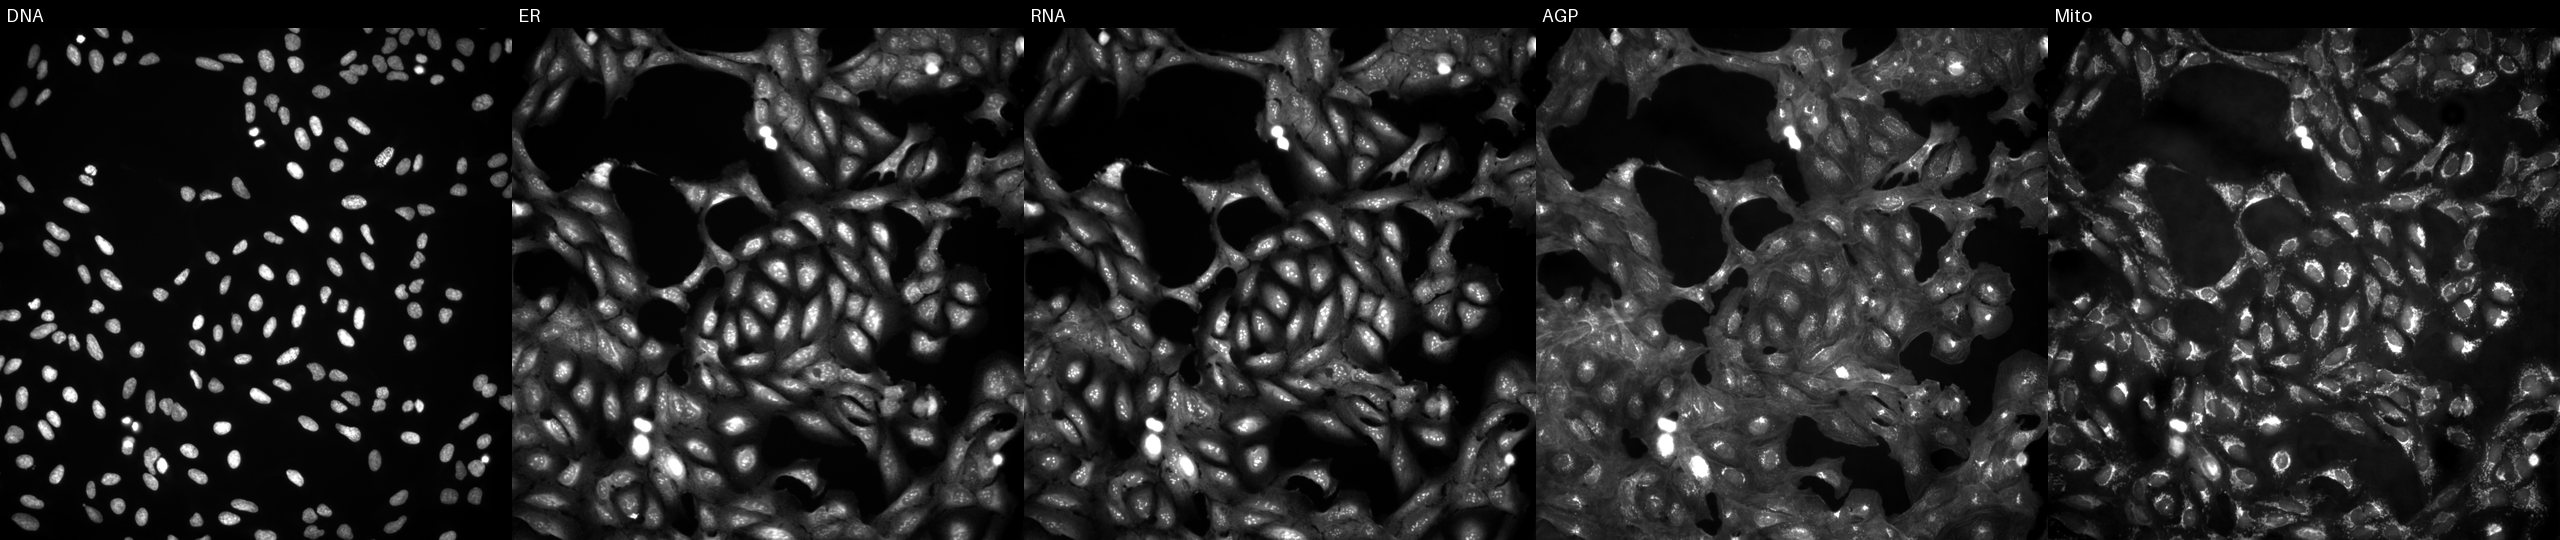
Five-channel Cell Painting image of U2OS cells in an empty control well (no perturbation). The five panels, left to right, show Hoechst 33342, concanavalin A, SYTO 14, phalloidin and WGA, MitoTracker.